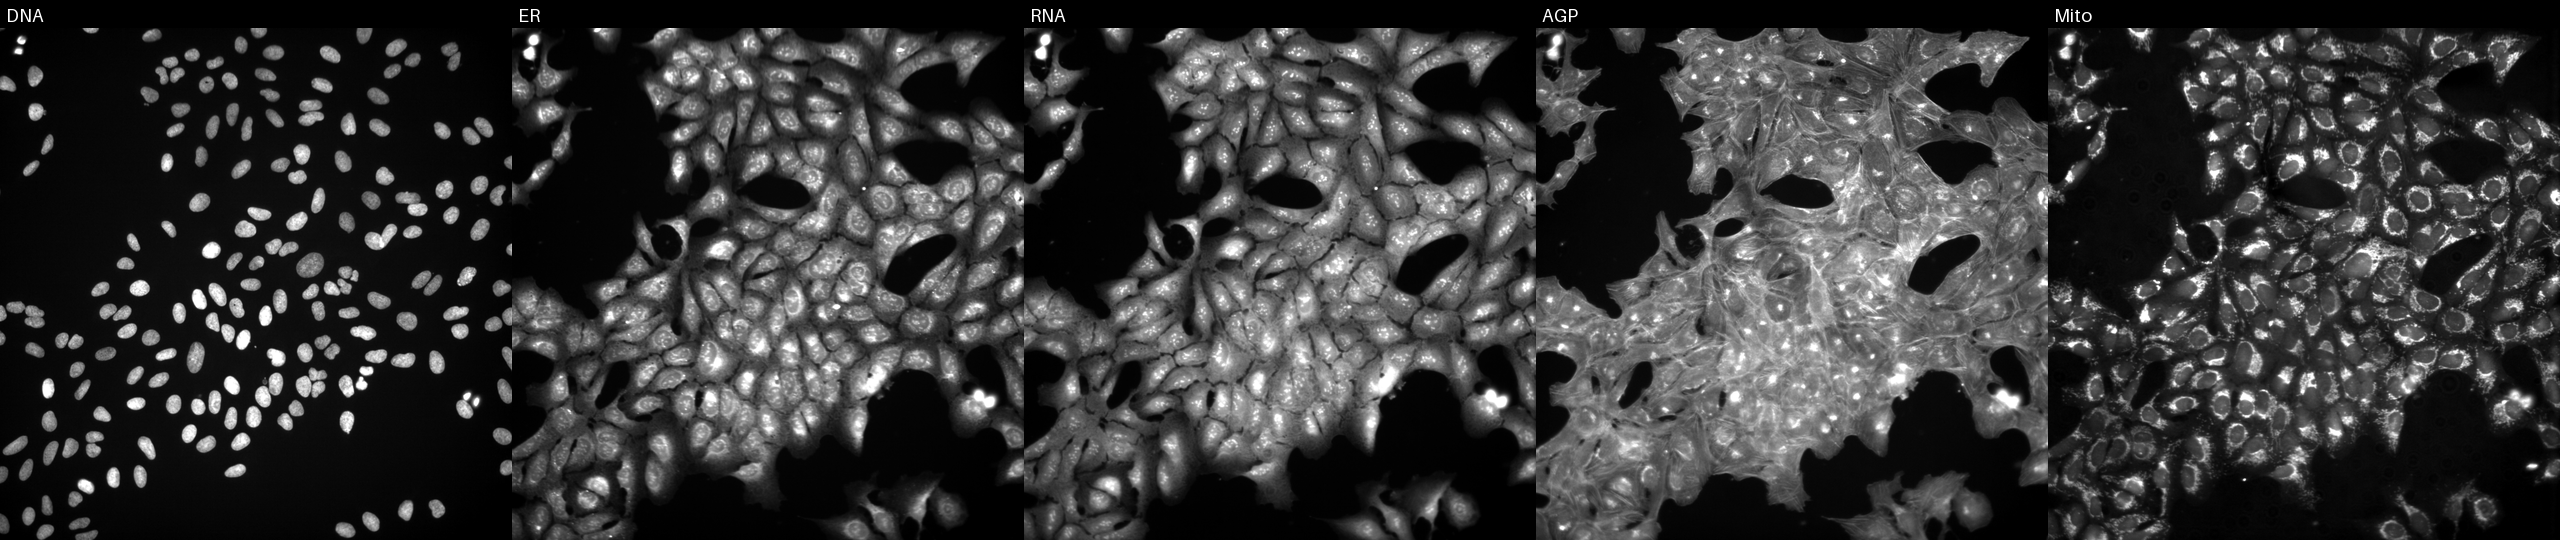
This image strip shows the five Cell Painting channels for a single field of U2OS cells perturbed with a small-molecule compound (InChIKey XEYBRNLFEZDVAW-UHFFFAOYSA-N) (JUMP id JCP2022_103217). The five panels, left to right, show DNA, ER, RNA, AGP, and Mito.